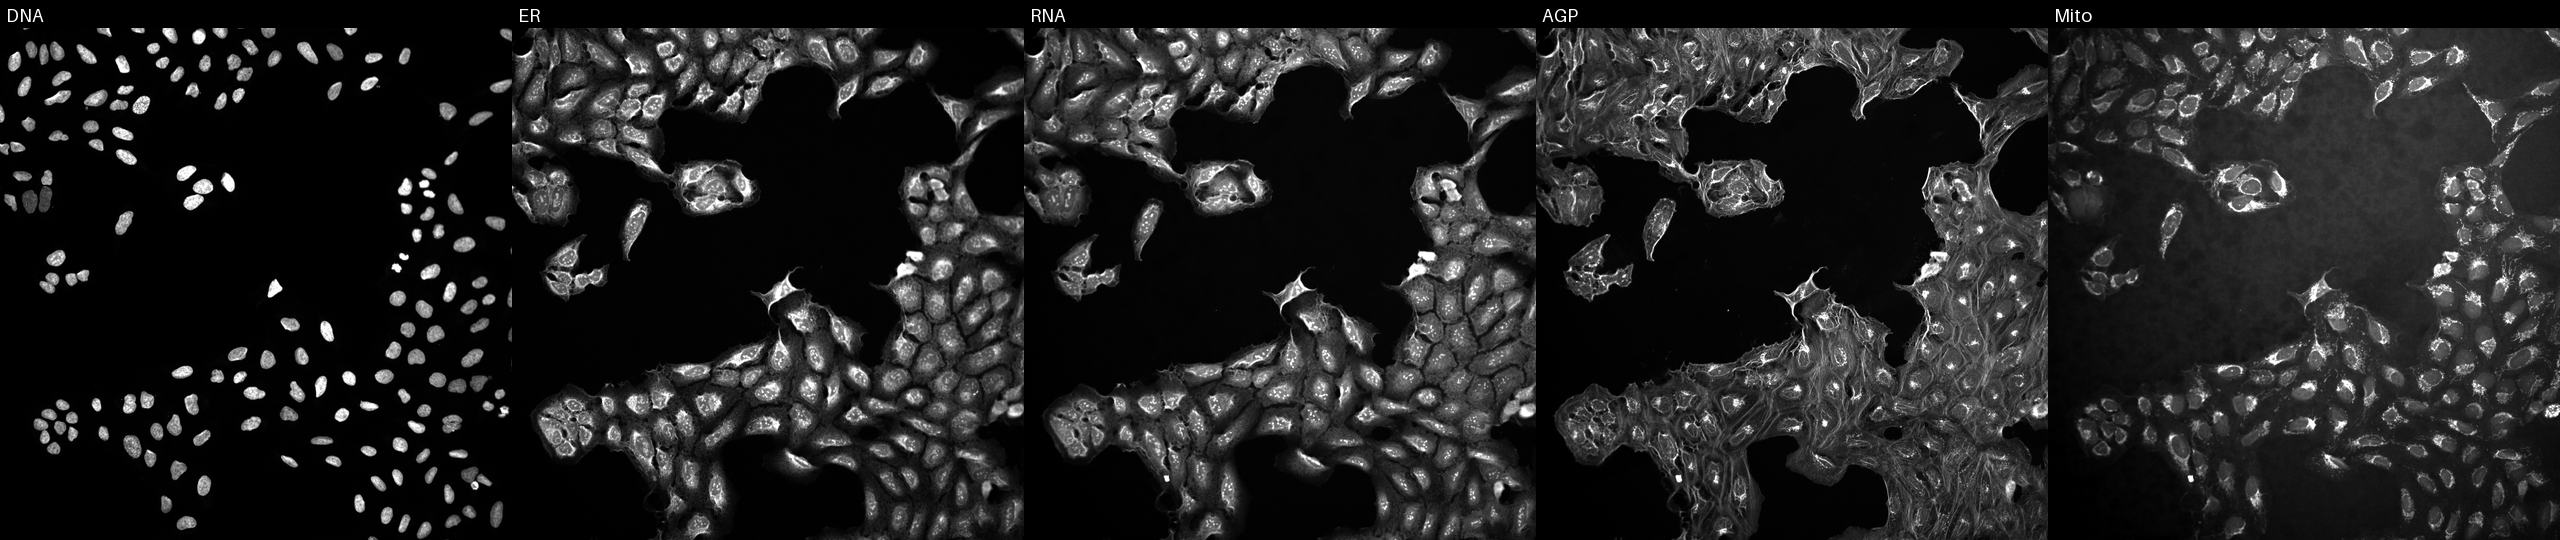
High-content fluorescence microscopy (Cell Painting). Cell line: U2OS. Perturbation: in an empty control well (no perturbation). Panels show, left to right, DNA, ER, RNA, AGP, and Mito. Source 10, plate Dest210531-152324, well C21.